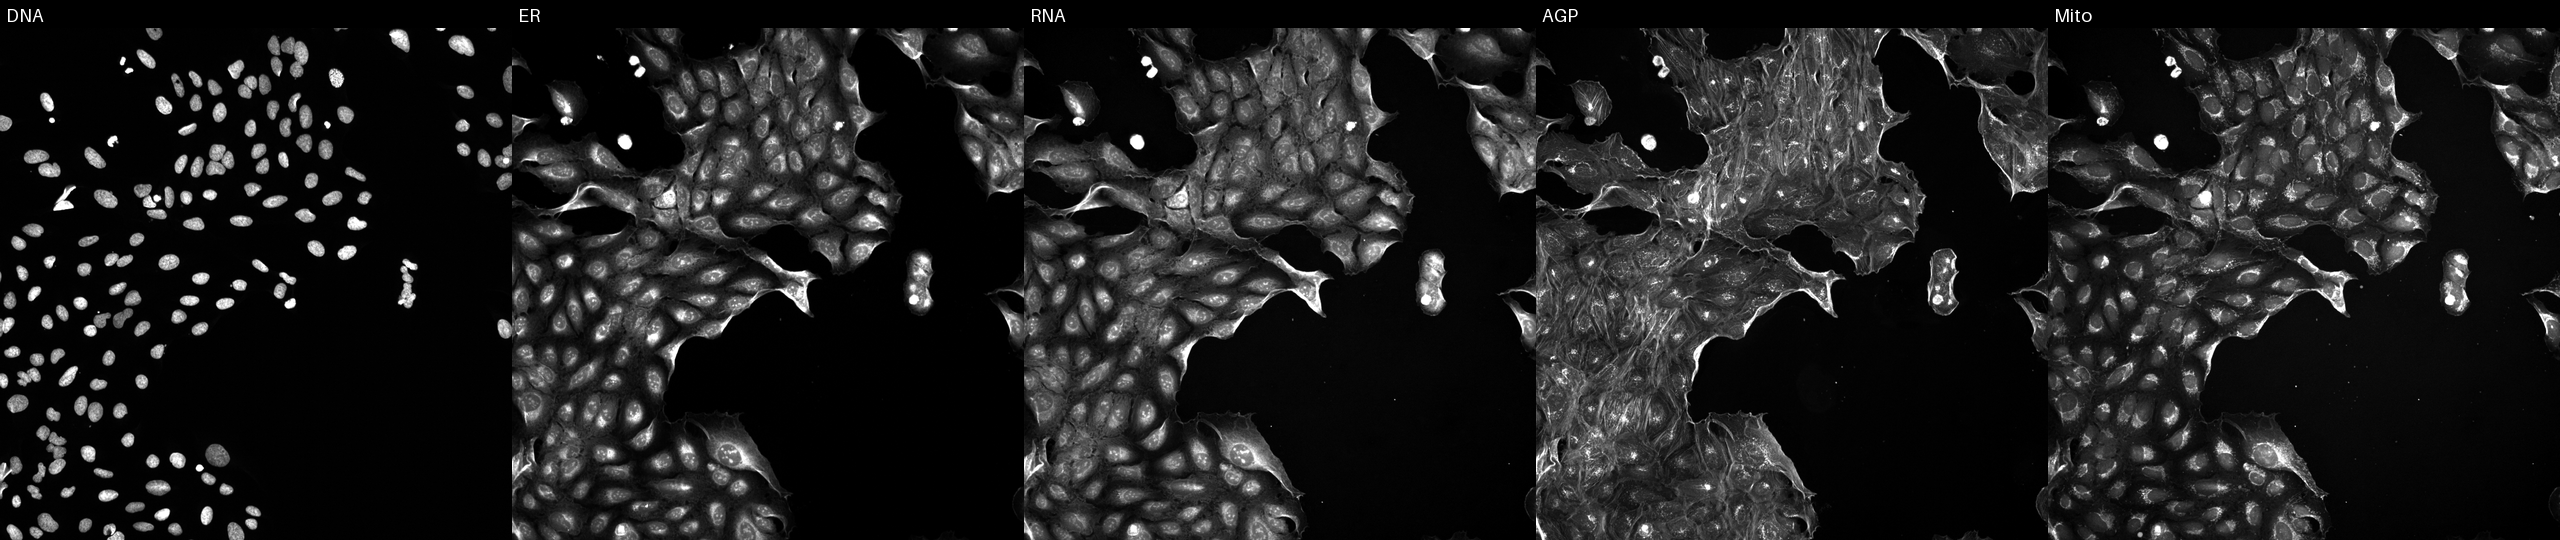
High-content fluorescence microscopy (Cell Painting). Cell line: U2OS. Perturbation: treated with a small-molecule compound (InChIKey QUIIIYITNGOFEI-UHFFFAOYSA-N) [SMILES: Cc1ccc(-n2sc(=O)n(Cc3ccc(F)cc3)c2=O)cc1]. From left to right: DNA (nuclei); ER (endoplasmic reticulum); RNA (nucleoli and cytoplasmic RNA); AGP (actin cytoskeleton, Golgi, and plasma membrane); Mito (mitochondria).